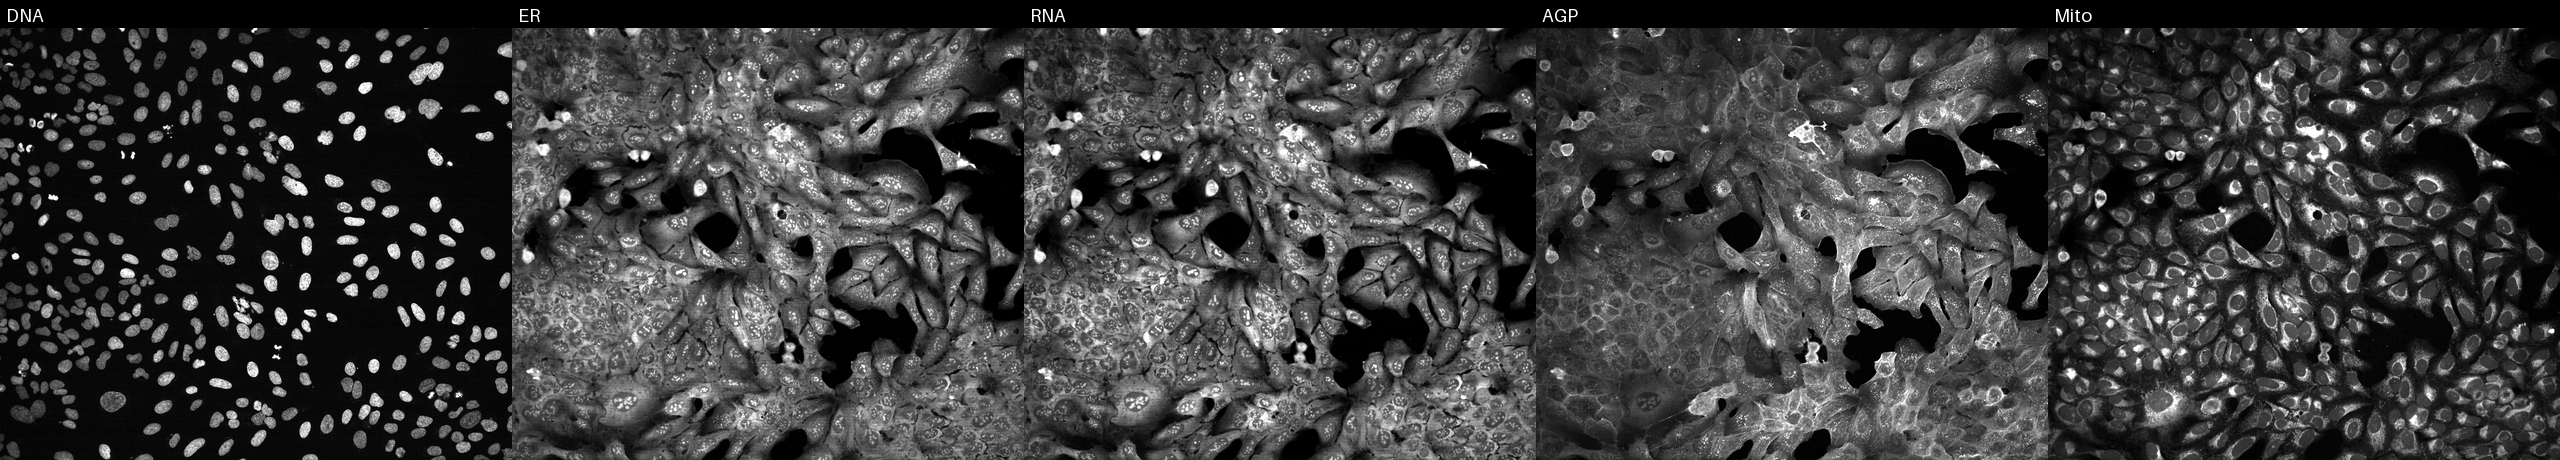
Panels show, left to right, DNA, ER, RNA, AGP, and Mito. U2OS osteosarcoma cells following CRISPR knockout of TGIF2. Cell Painting assay, JUMP-CP dataset.